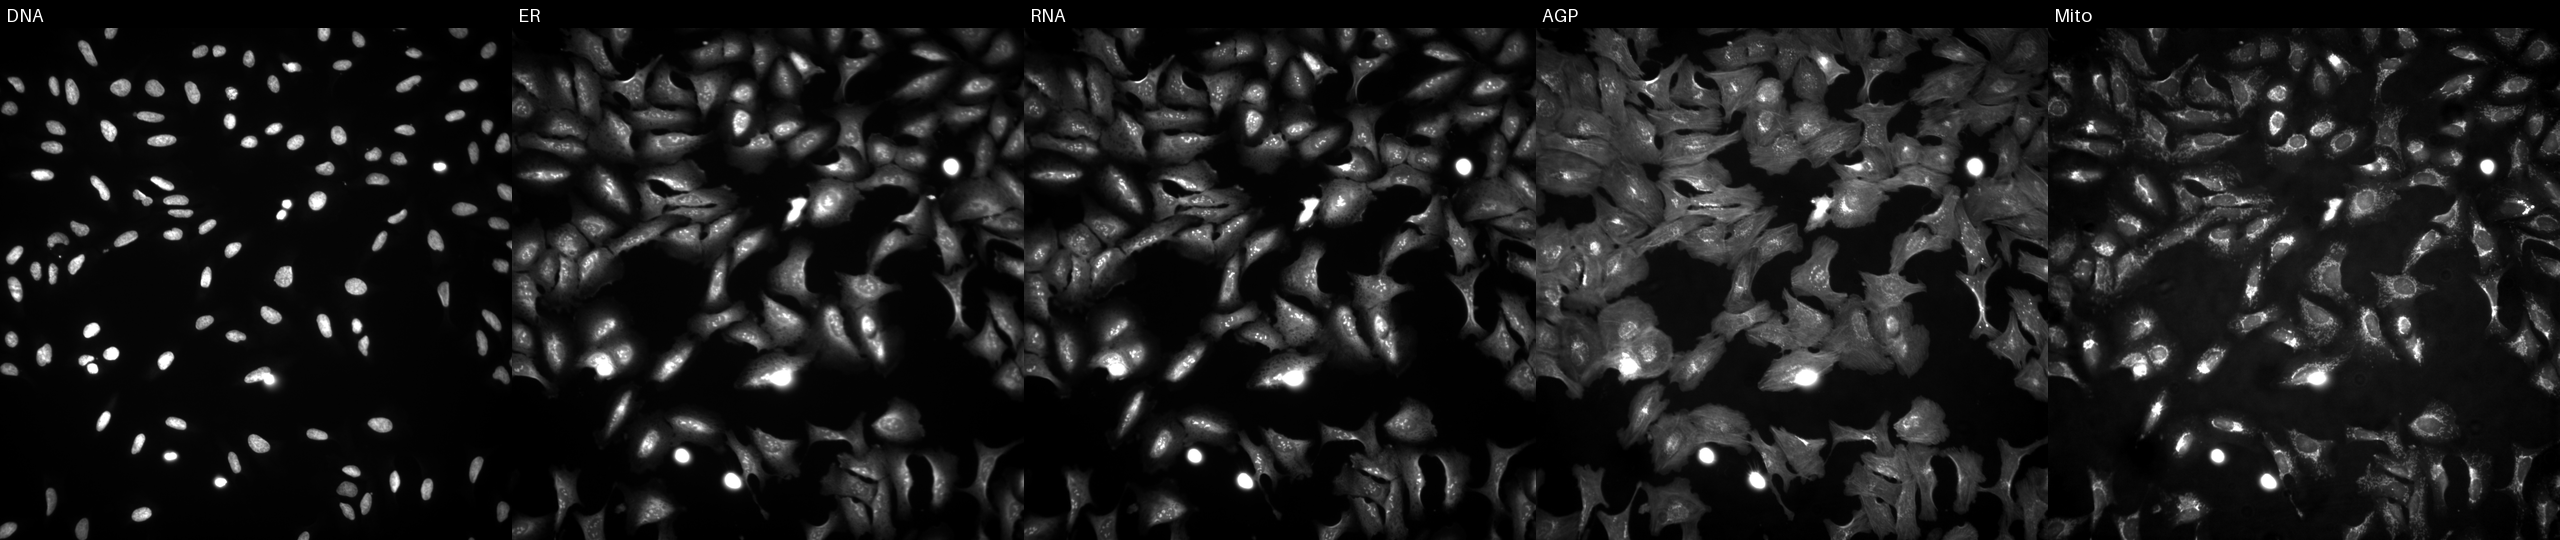
The five panels, left to right, show DNA (nuclei); ER (endoplasmic reticulum); RNA (nucleoli and cytoplasmic RNA); AGP (actin cytoskeleton, Golgi, and plasma membrane); Mito (mitochondria). U2OS osteosarcoma cells with XLOC_008225 overexpressed (ORF). Cell Painting assay, JUMP-CP dataset. Source 4, plate BR00124784, well H21.